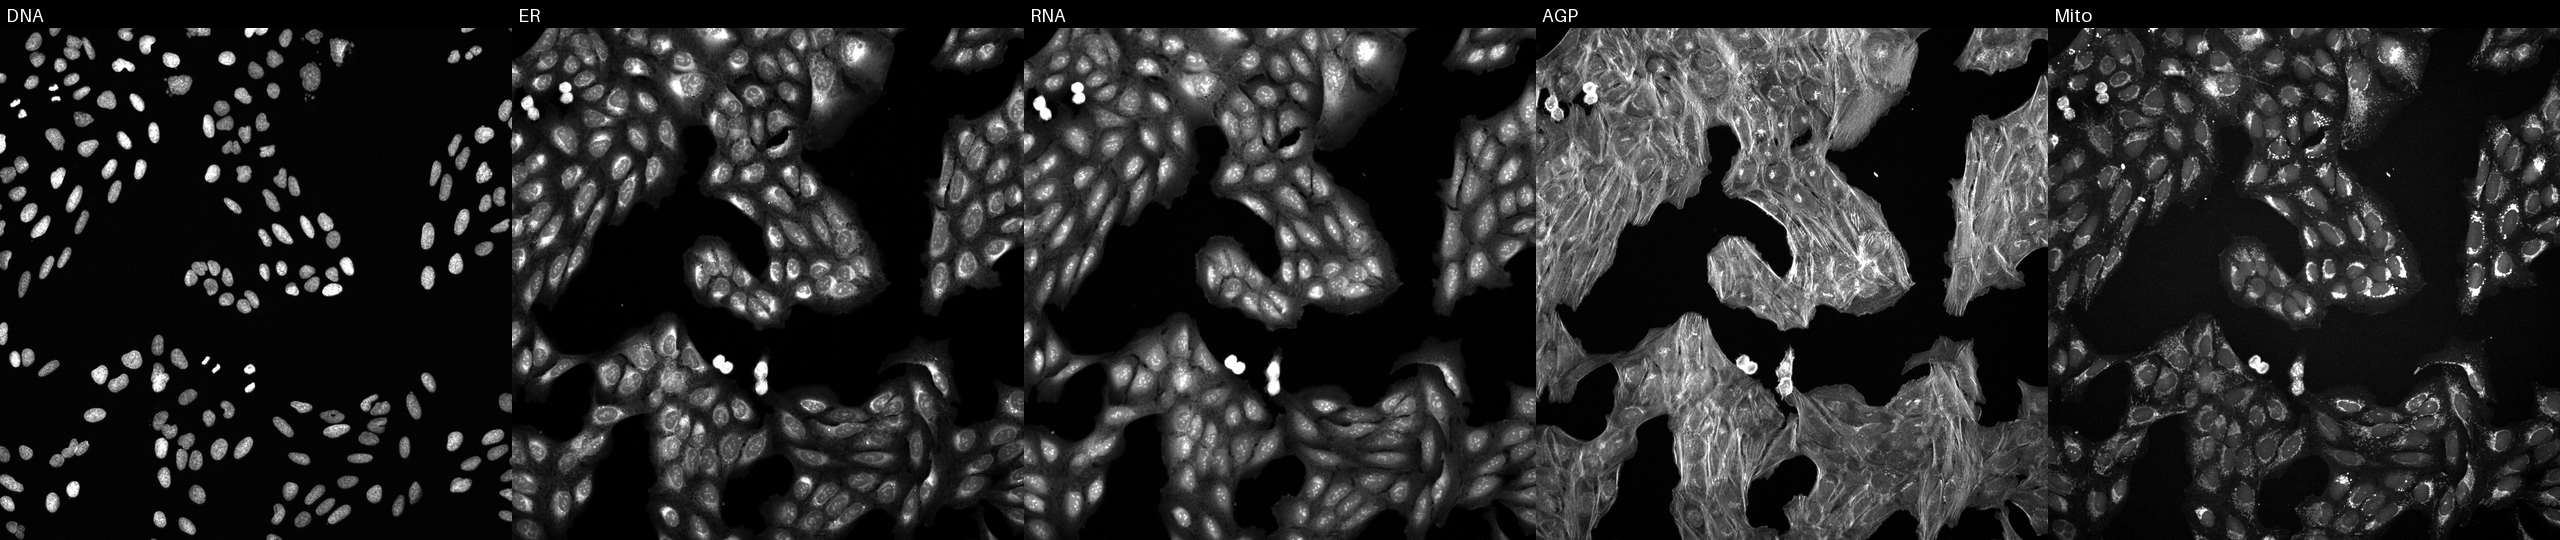
This image strip shows the five Cell Painting channels for a single field of U2OS cells perturbed with a small-molecule compound (InChIKey JXJJFWNPGALINF-UHFFFAOYSA-N) (JUMP id JCP2022_042744). From left to right: DNA, ER, RNA, AGP, and Mito.